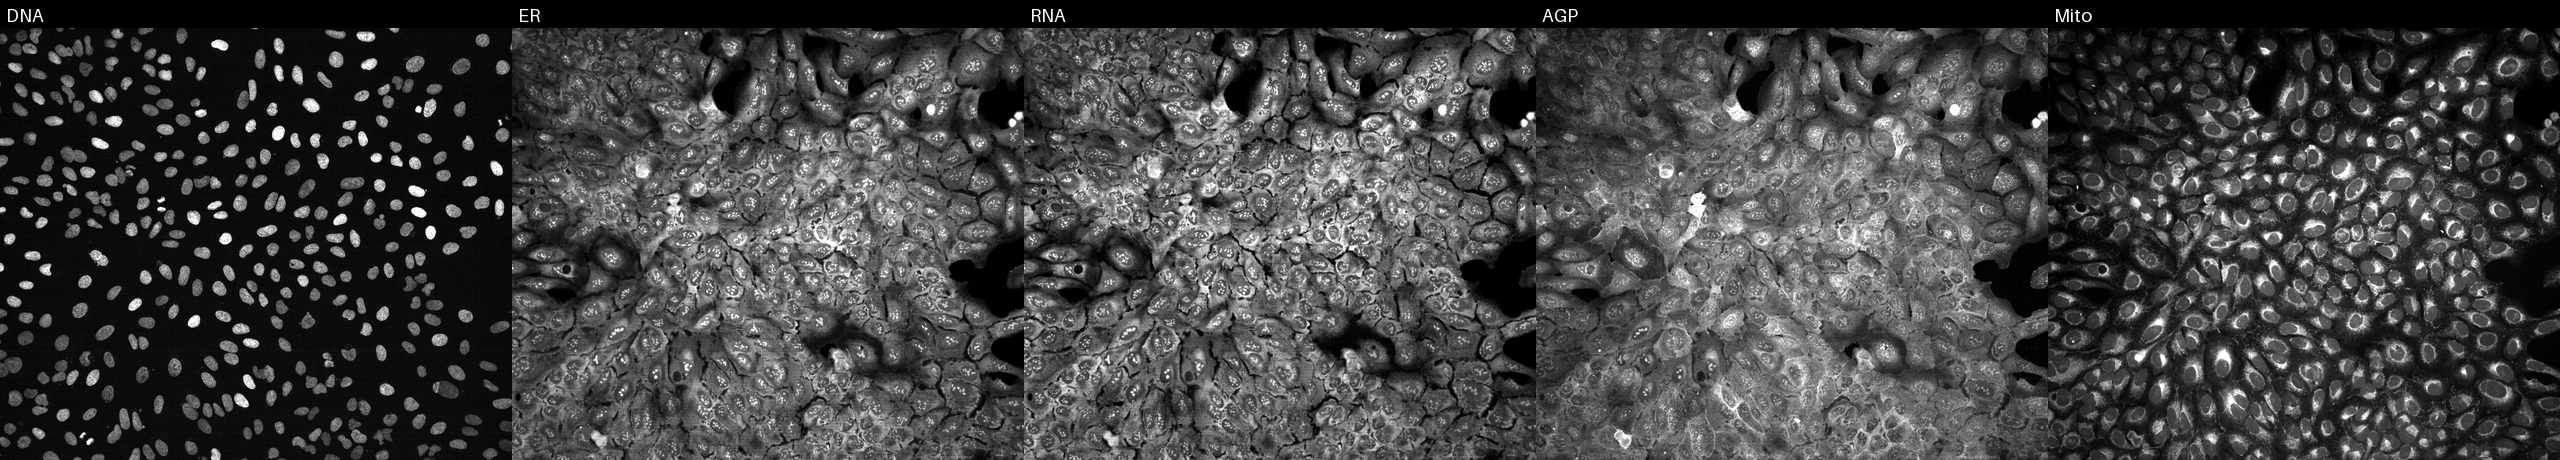
This image strip shows the five Cell Painting channels for a single field of U2OS cells following CRISPR knockout of OPLAH (JUMP id JCP2022_804799). The five panels, left to right, show DNA, ER, RNA, AGP, and Mito. Source 13, plate CP-CC9-R4-03, well L17.